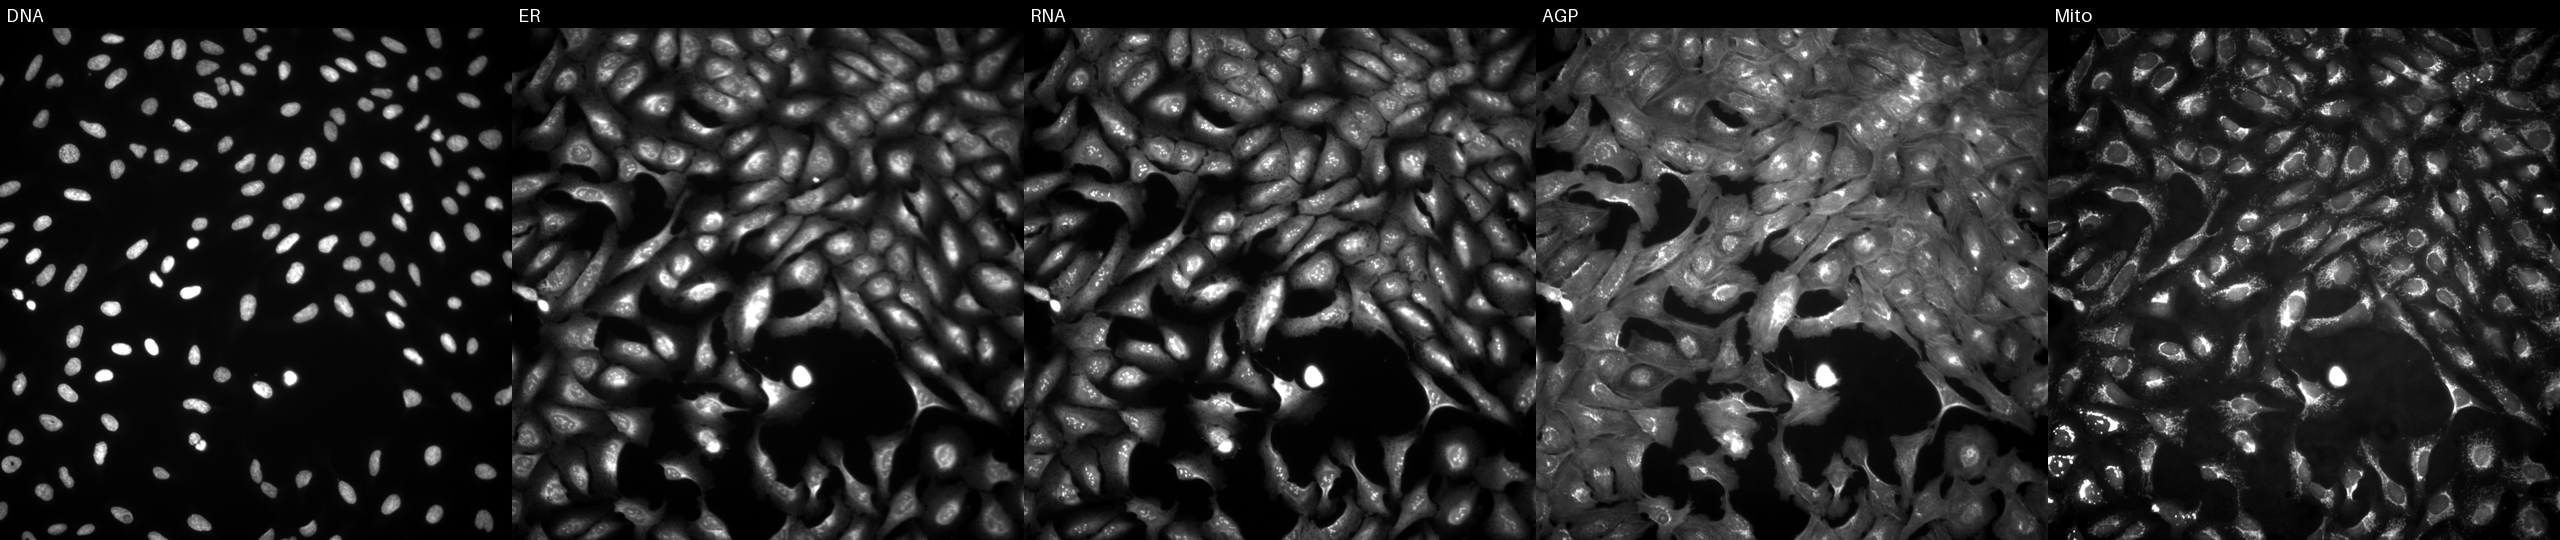
High-content fluorescence microscopy (Cell Painting). Cell line: U2OS. Perturbation: transduced with an ORF construct for REG1A (JUMP id JCP2022_901299). From left to right: DNA (nuclei); ER (endoplasmic reticulum); RNA (nucleoli and cytoplasmic RNA); AGP (actin cytoskeleton, Golgi, and plasma membrane); Mito (mitochondria). Source 4, plate BR00123509, well H18.